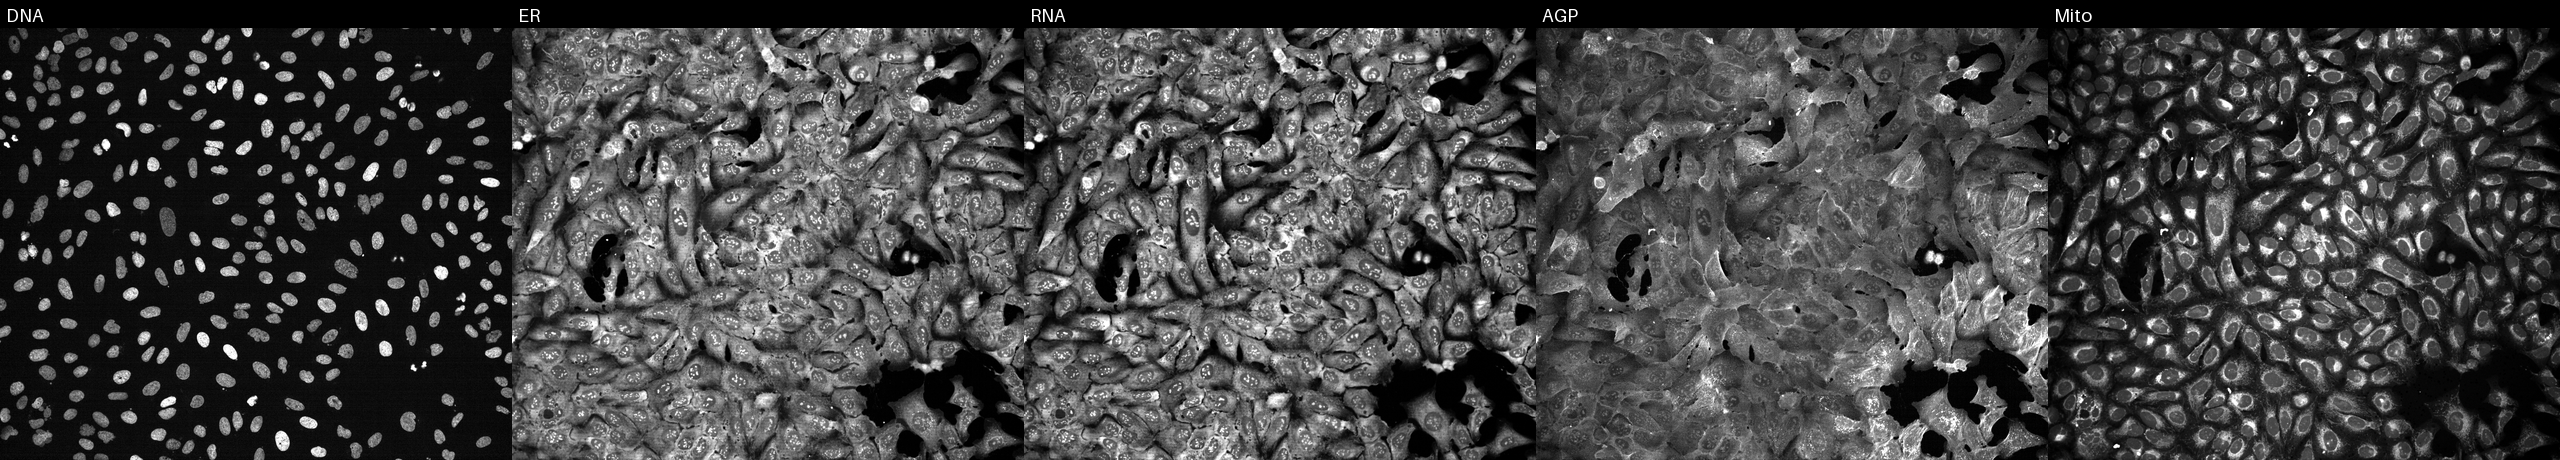
Five-channel Cell Painting image of U2OS cells following CRISPR knockout of SLC46A1 (JUMP id JCP2022_806542). Channels (left→right): Hoechst 33342, concanavalin A, SYTO 14, phalloidin and WGA, MitoTracker. Source 13, plate CP-CC9-R2-01, well G17.